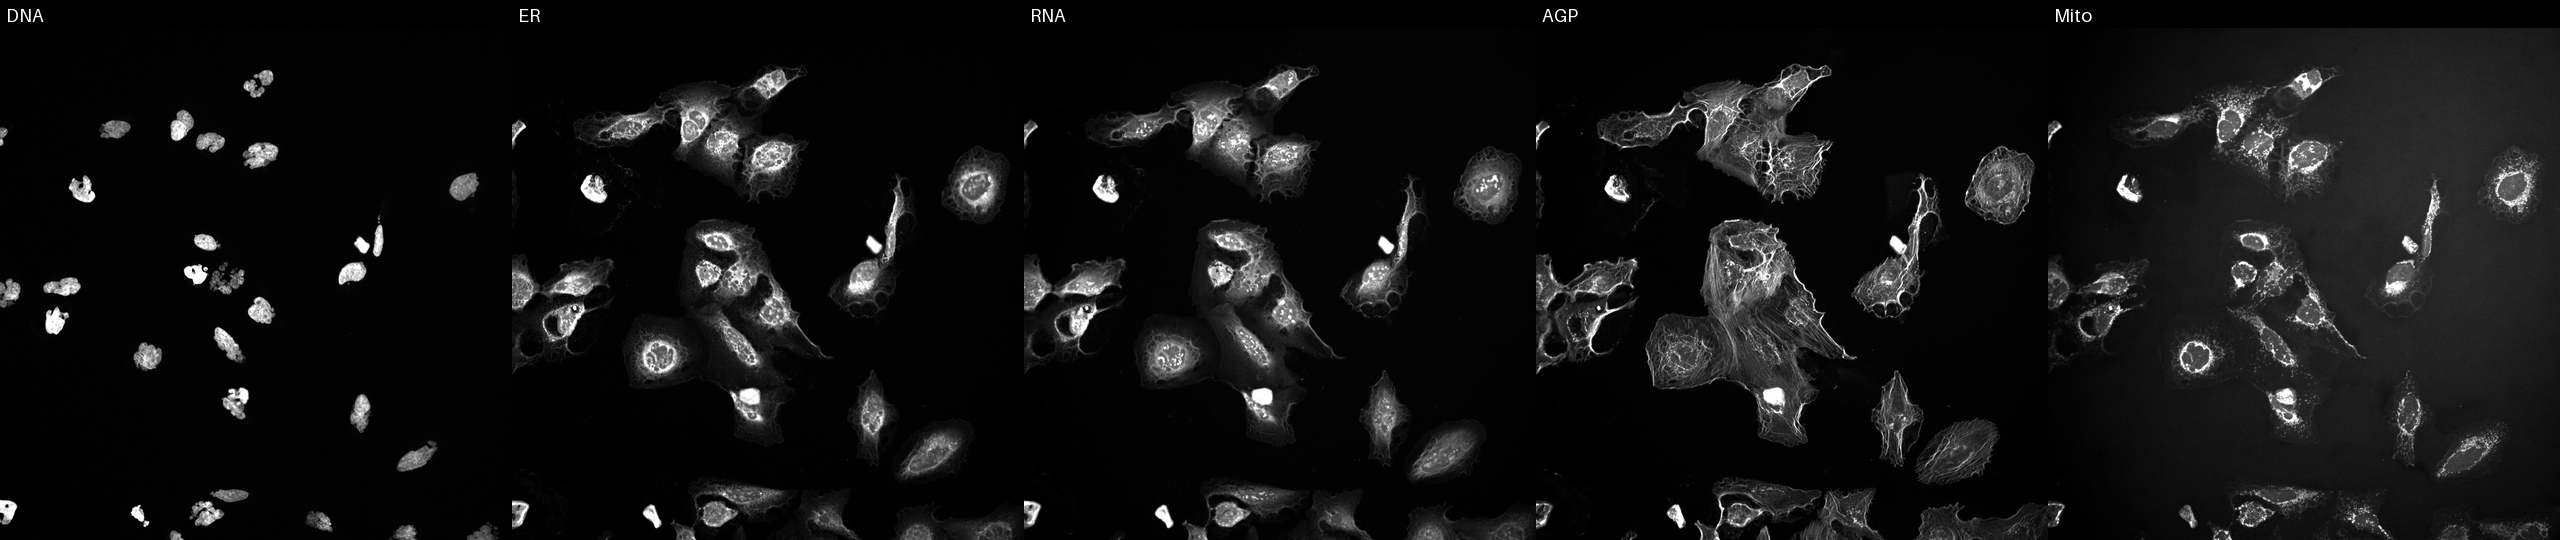
The five panels, left to right, show Hoechst 33342, concanavalin A, SYTO 14, phalloidin and WGA, MitoTracker. U2OS osteosarcoma cells treated with AMG900 (positive-control compound). Cell Painting assay, JUMP-CP dataset.